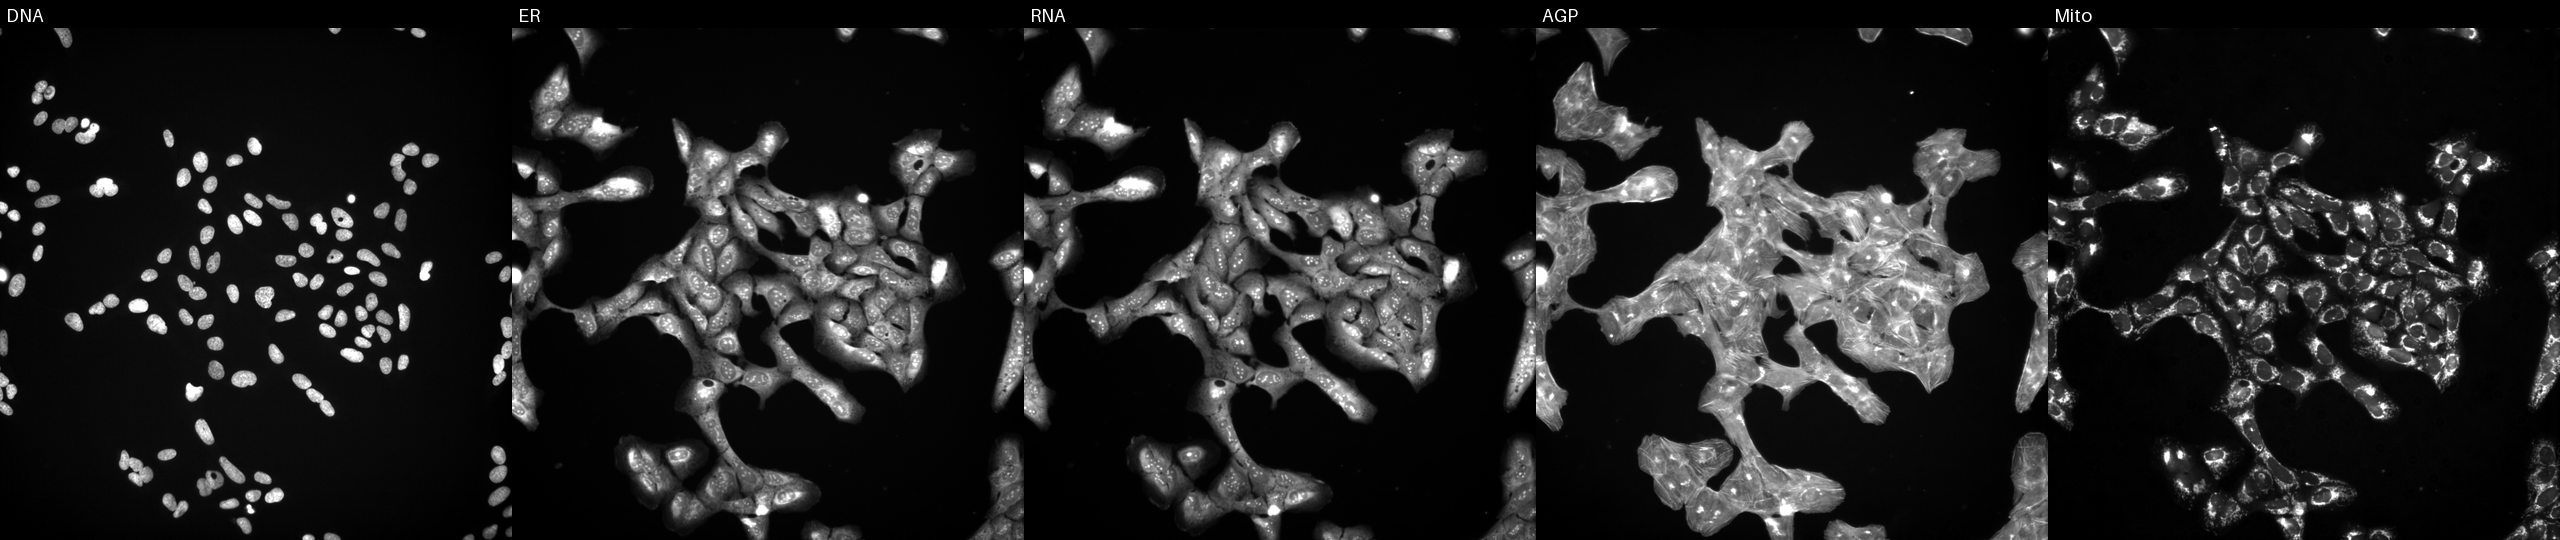
From left to right: DNA, ER, RNA, AGP, and Mito. U2OS osteosarcoma cells exposed to a small-molecule compound (InChIKey WYWHKKSPHMUBEB-UHFFFAOYSA-N). Cell Painting assay, JUMP-CP dataset. Source 3, plate JCPQC051, well H15.